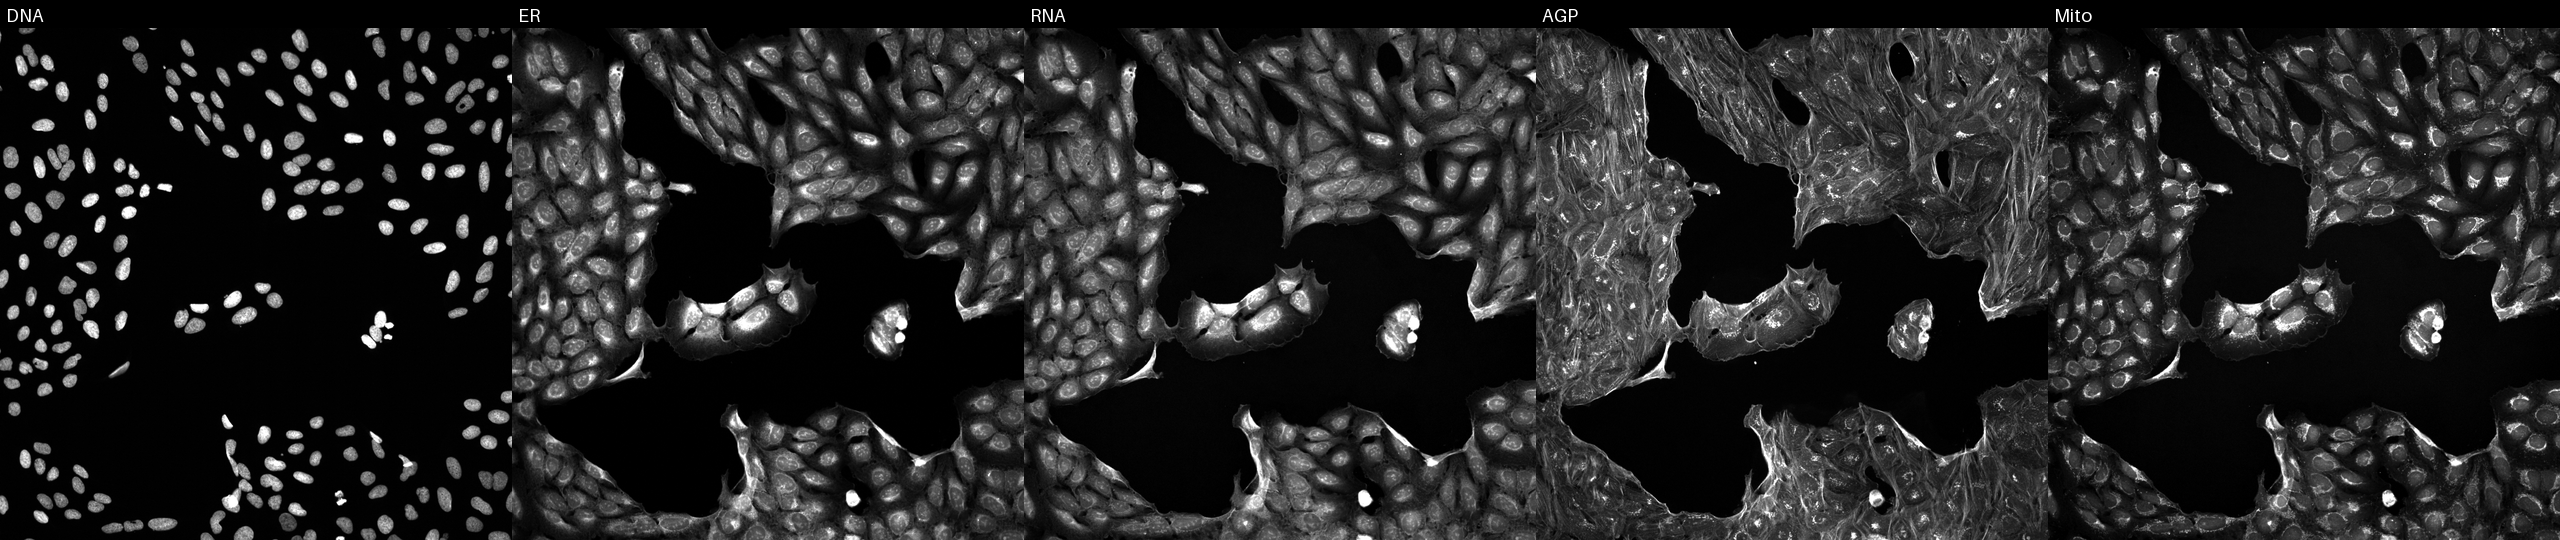
U2OS cells, Cell Painting assay, treated with a small-molecule compound (InChIKey LENZDBCJOHFCAS-UHFFFAOYSA-N) (JUMP id JCP2022_048928). From left to right: DNA (nuclei); ER (endoplasmic reticulum); RNA (nucleoli and cytoplasmic RNA); AGP (actin cytoskeleton, Golgi, and plasma membrane); Mito (mitochondria). Each panel is percentile-stretched 16-bit fluorescence. Source 5, plate ACPJUM012, well F02.